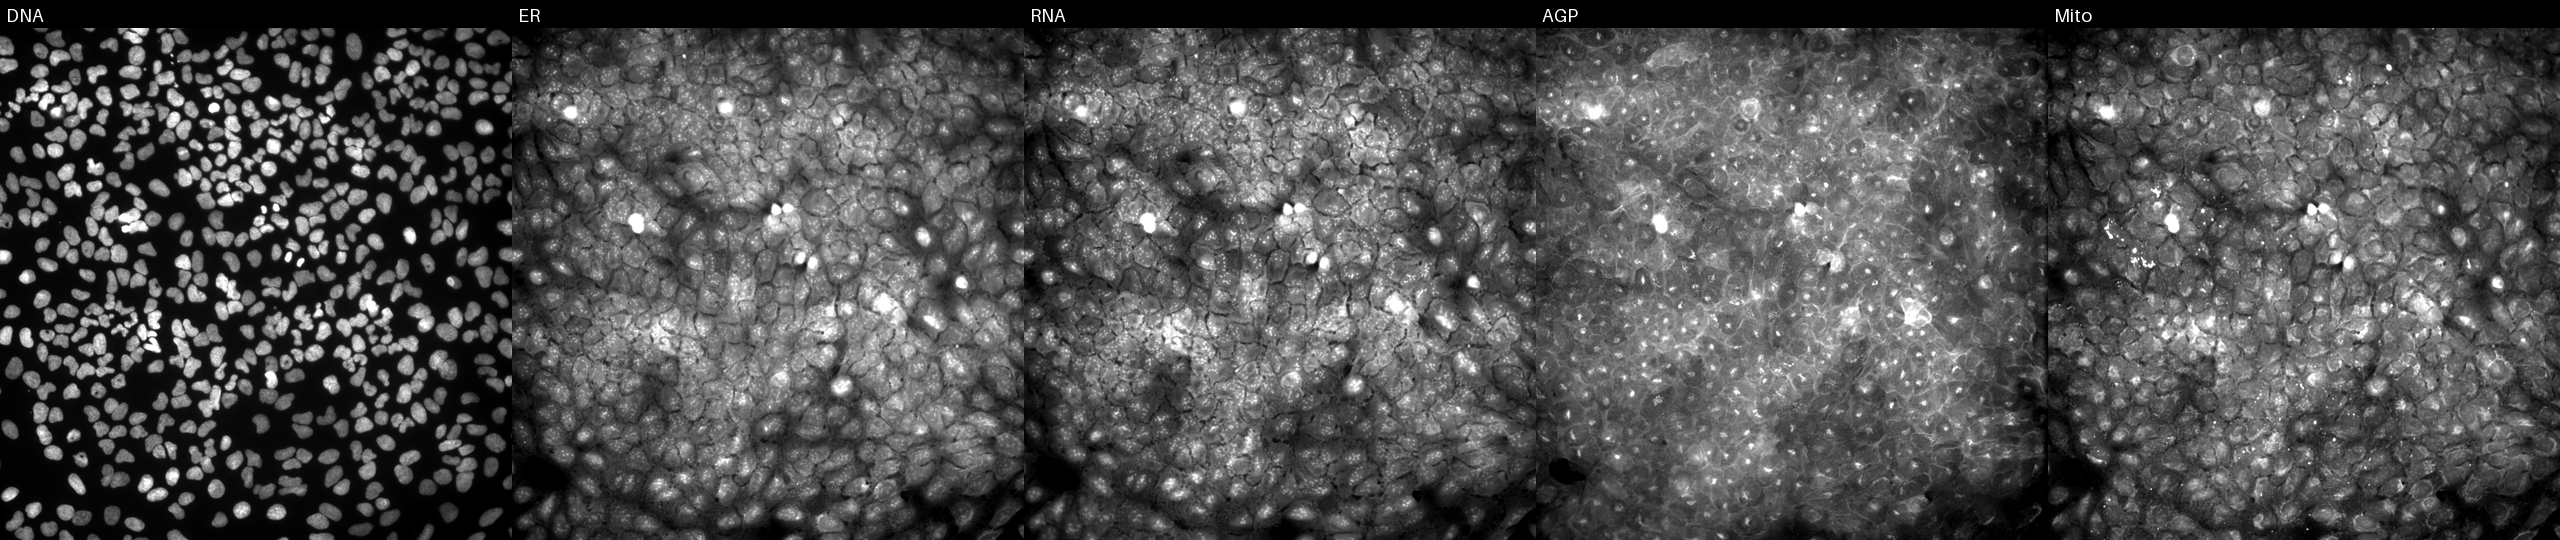
Five-channel Cell Painting image of U2OS cells treated with DMSO vehicle only (negative control) (JUMP id JCP2022_033924). Panels show, left to right, DNA, ER, RNA, AGP, and Mito. Source 9, plate GR00003382, well P26.